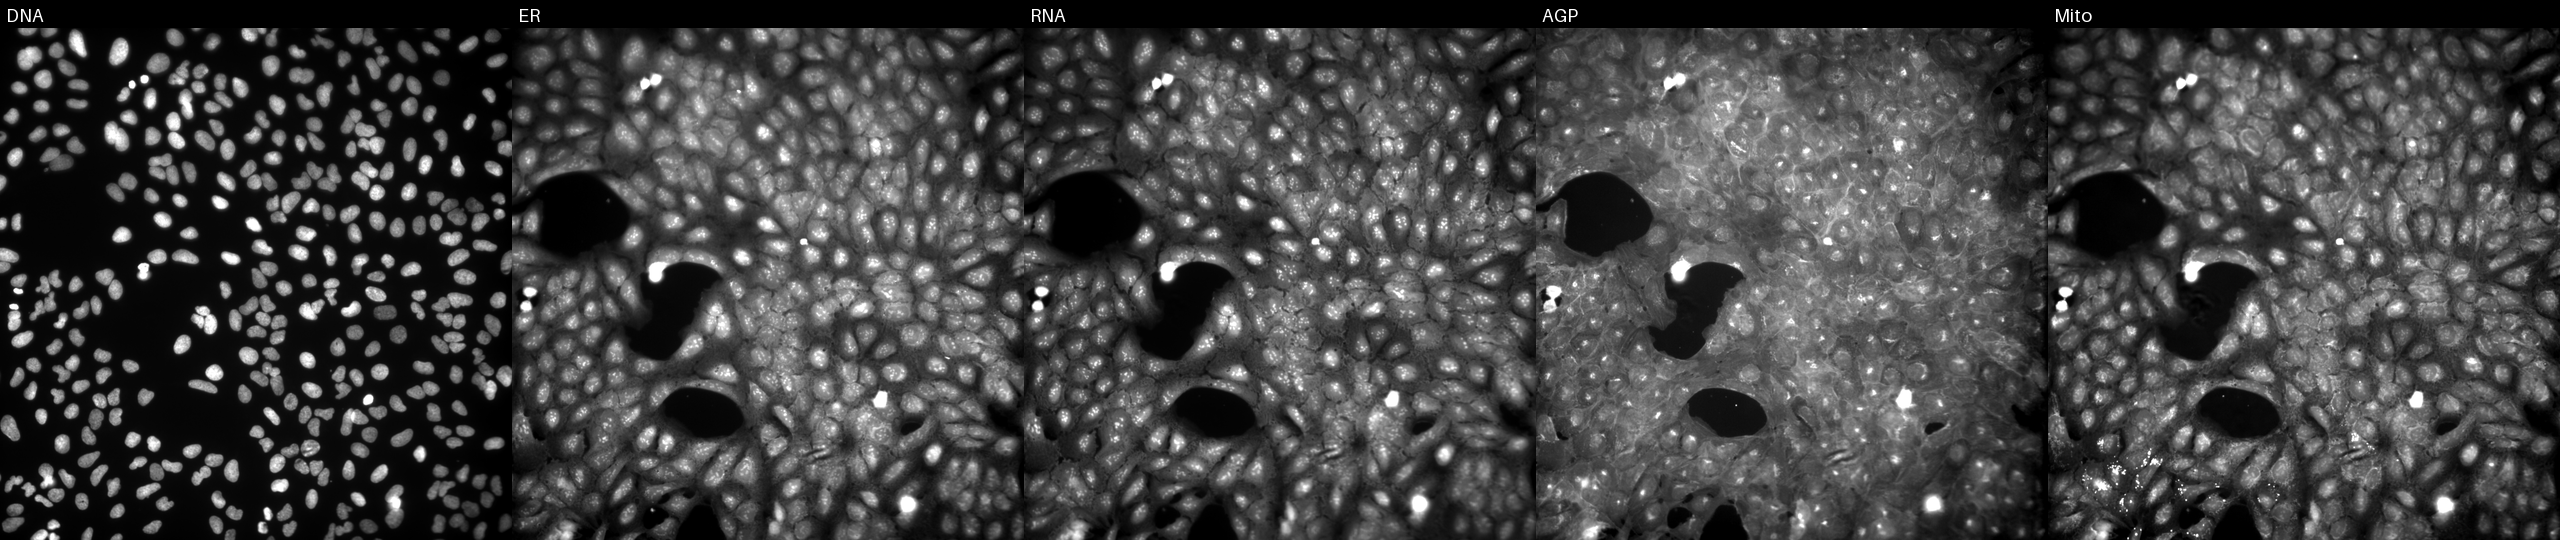
Five-channel Cell Painting image of U2OS cells perturbed with a small-molecule compound. From left to right: DNA, ER, RNA, AGP, and Mito.